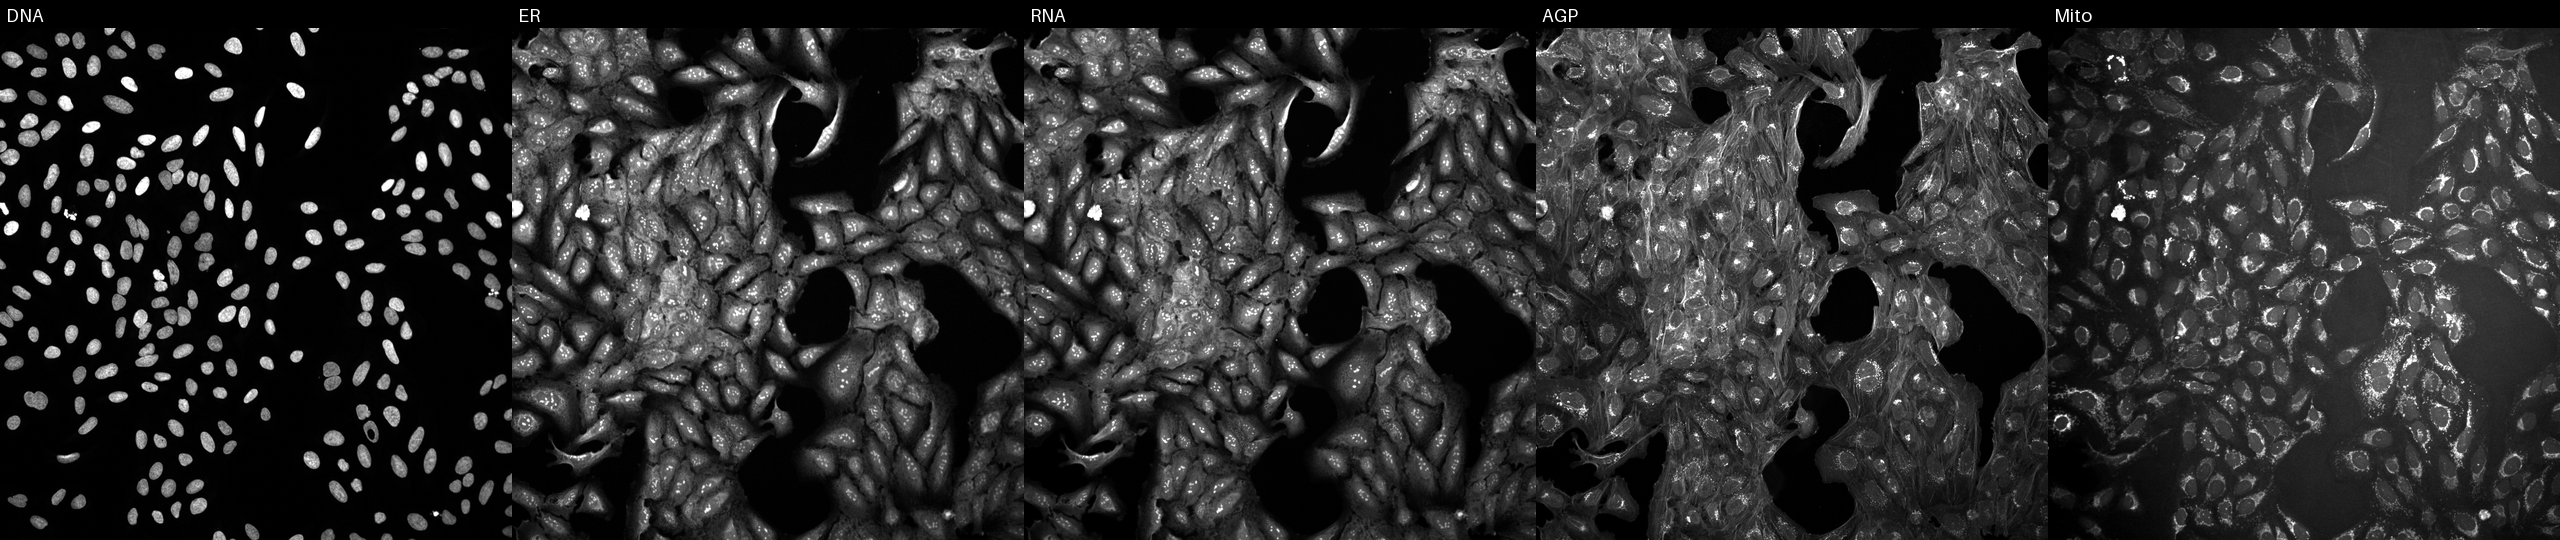
This image strip shows the five Cell Painting channels for a single field of U2OS cells treated with a small-molecule compound (InChIKey KMMJLQZJHGPXSA-UHFFFAOYSA-N). From left to right: Hoechst 33342, concanavalin A, SYTO 14, phalloidin and WGA, MitoTracker.